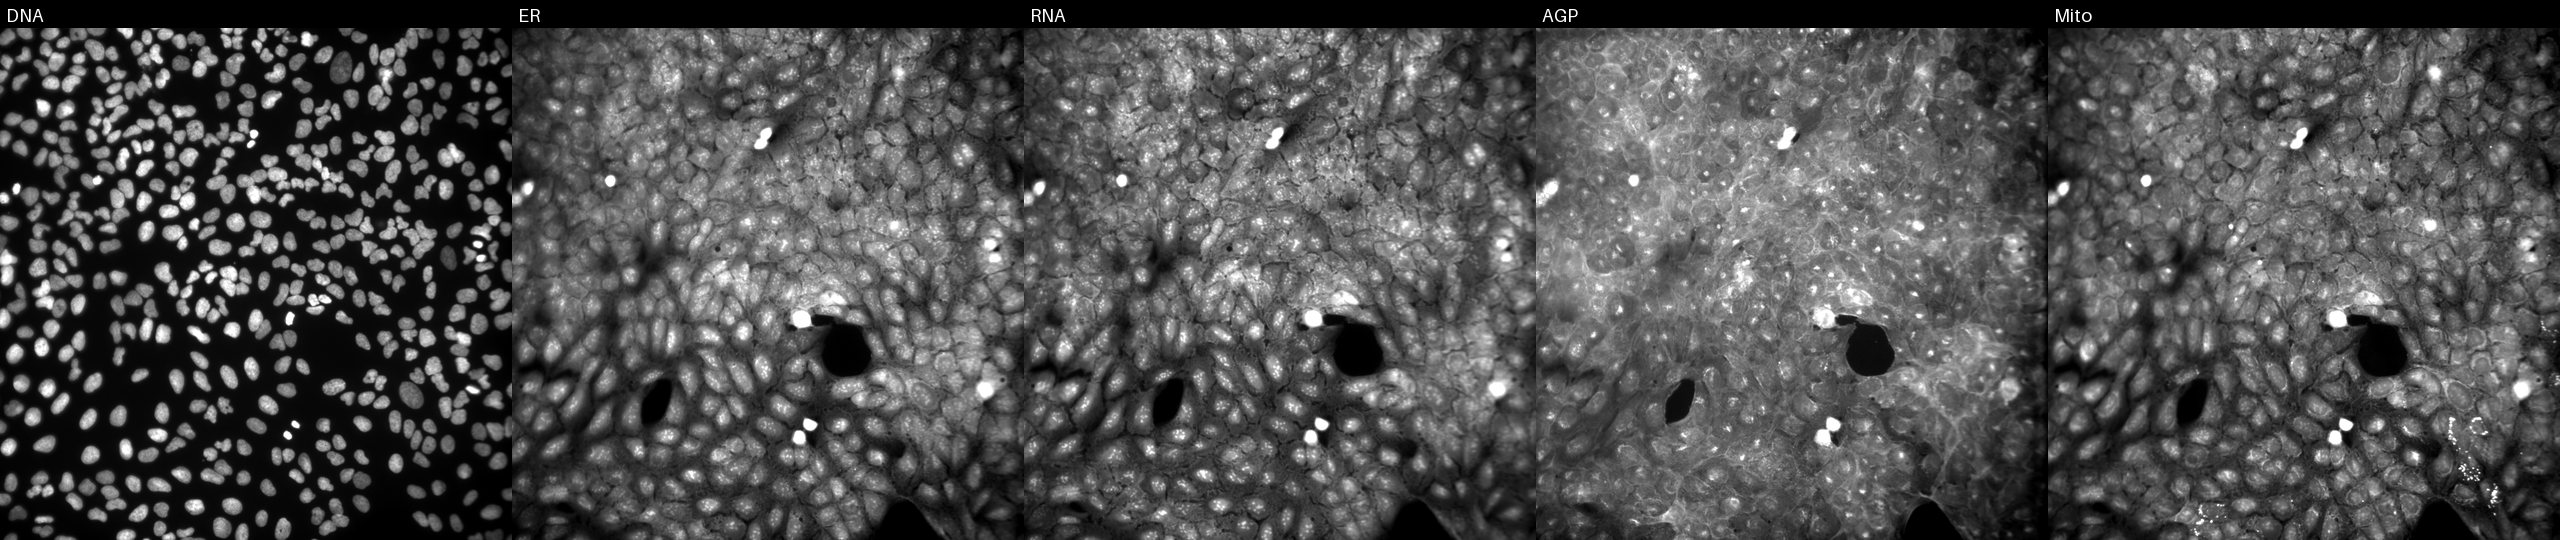
The five panels, left to right, show Hoechst 33342, concanavalin A, SYTO 14, phalloidin and WGA, MitoTracker. U2OS osteosarcoma cells treated with DMSO vehicle only (negative control) (JUMP id JCP2022_033924). Cell Painting assay, JUMP-CP dataset.